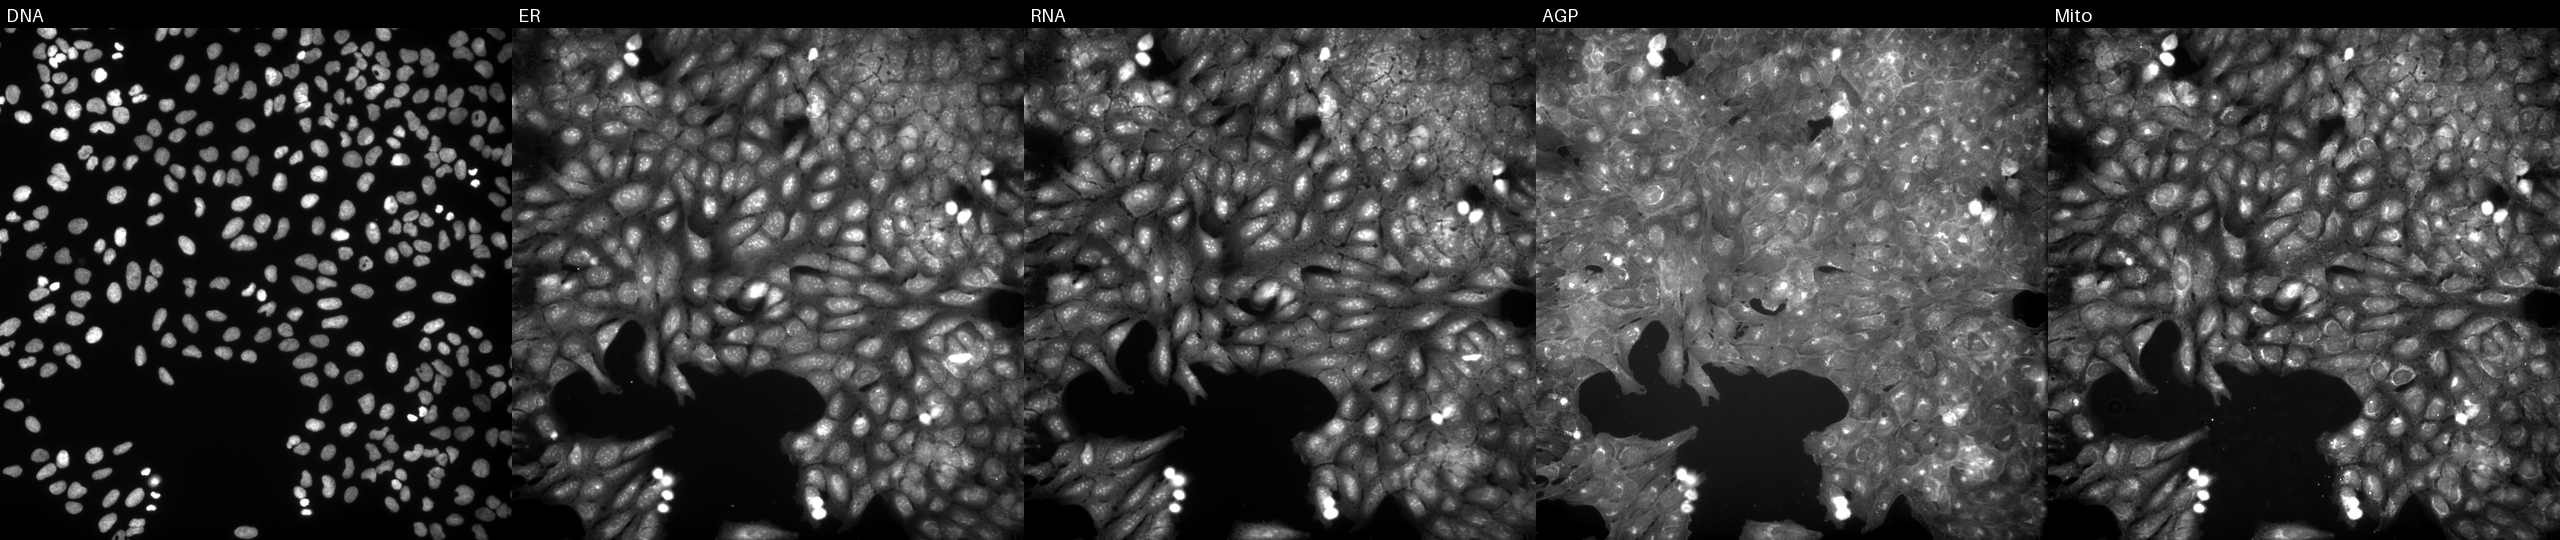
The five panels, left to right, show DNA (nuclei); ER (endoplasmic reticulum); RNA (nucleoli and cytoplasmic RNA); AGP (actin cytoskeleton, Golgi, and plasma membrane); Mito (mitochondria). U2OS osteosarcoma cells exposed to a small-molecule compound (InChIKey ZNTGMLBXAKPZMO-UHFFFAOYSA-N) [SMILES: Cc1c(C(=O)N2CCN(c3cccc(Cl)c3)CC2)cccc1[N+](=O)[O-]] (JUMP id JCP2022_114515). Cell Painting assay, JUMP-CP dataset.